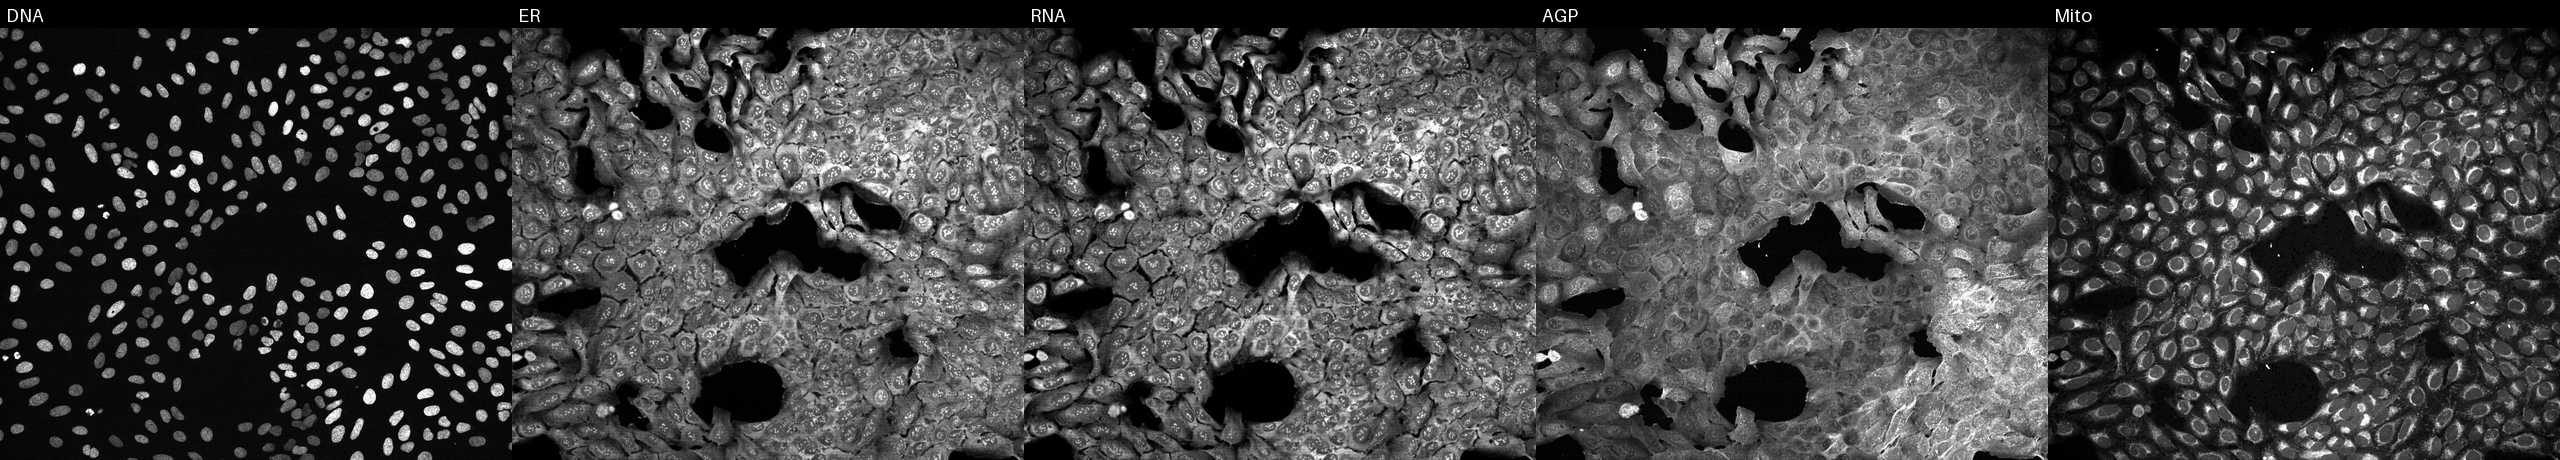
U2OS cells, Cell Painting assay, treated with DMSO vehicle only (negative control). Panels show, left to right, DNA (nuclei); ER (endoplasmic reticulum); RNA (nucleoli and cytoplasmic RNA); AGP (actin cytoskeleton, Golgi, and plasma membrane); Mito (mitochondria). Each panel is percentile-stretched 16-bit fluorescence.